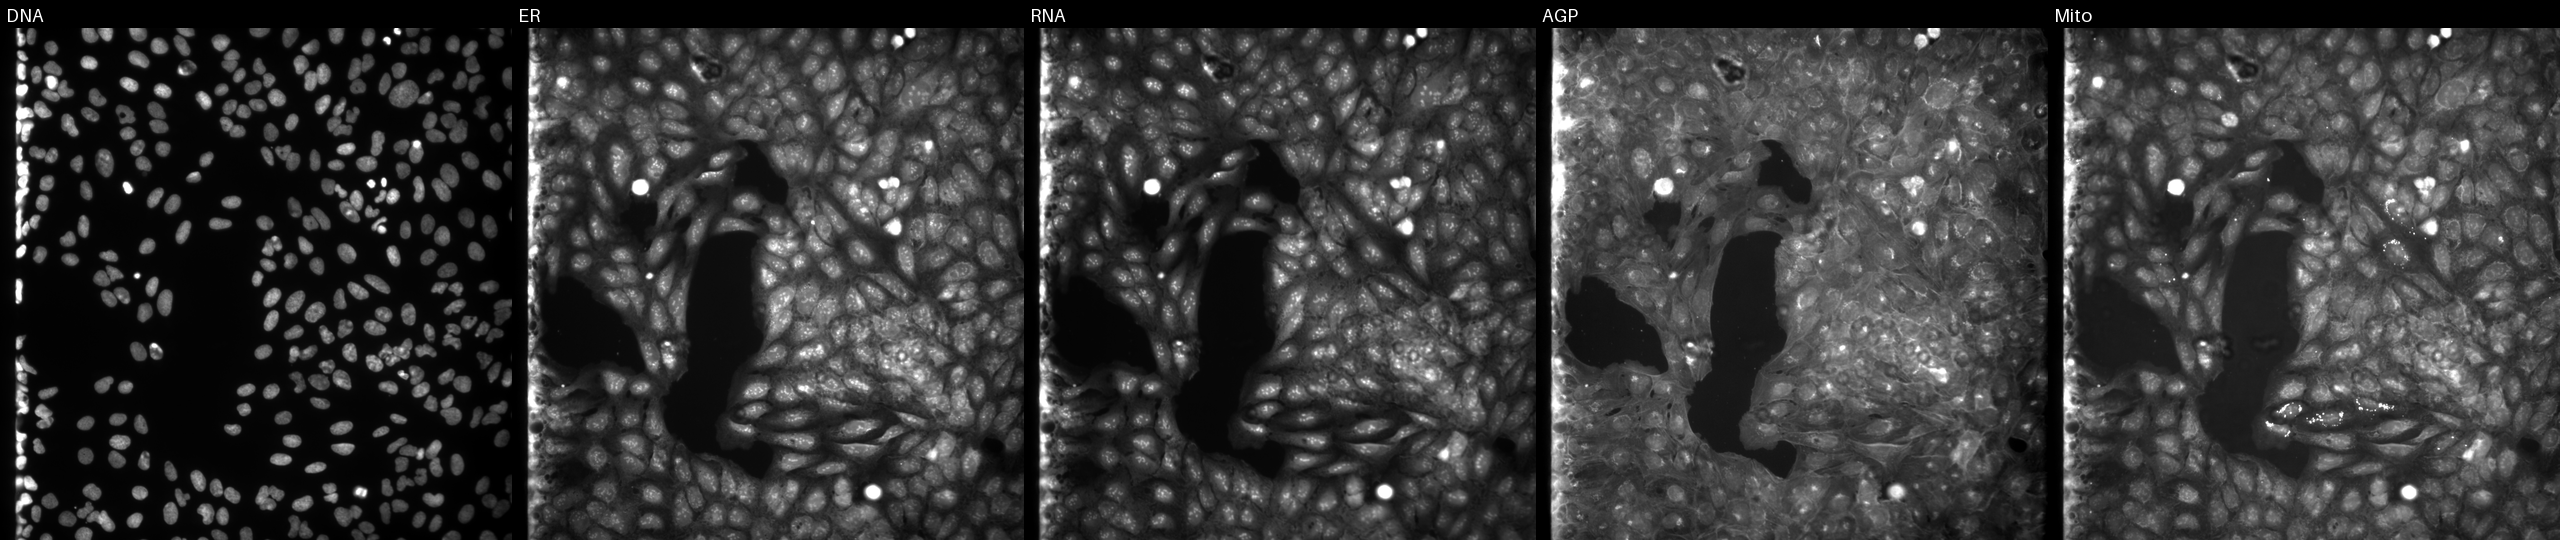
U2OS cells, Cell Painting assay, treated with a small-molecule compound (InChIKey KJHZMXQTQKFKML-UHFFFAOYSA-N) (JUMP id JCP2022_044993). From left to right: DNA (nuclei); ER (endoplasmic reticulum); RNA (nucleoli and cytoplasmic RNA); AGP (actin cytoskeleton, Golgi, and plasma membrane); Mito (mitochondria). Each panel is percentile-stretched 16-bit fluorescence.